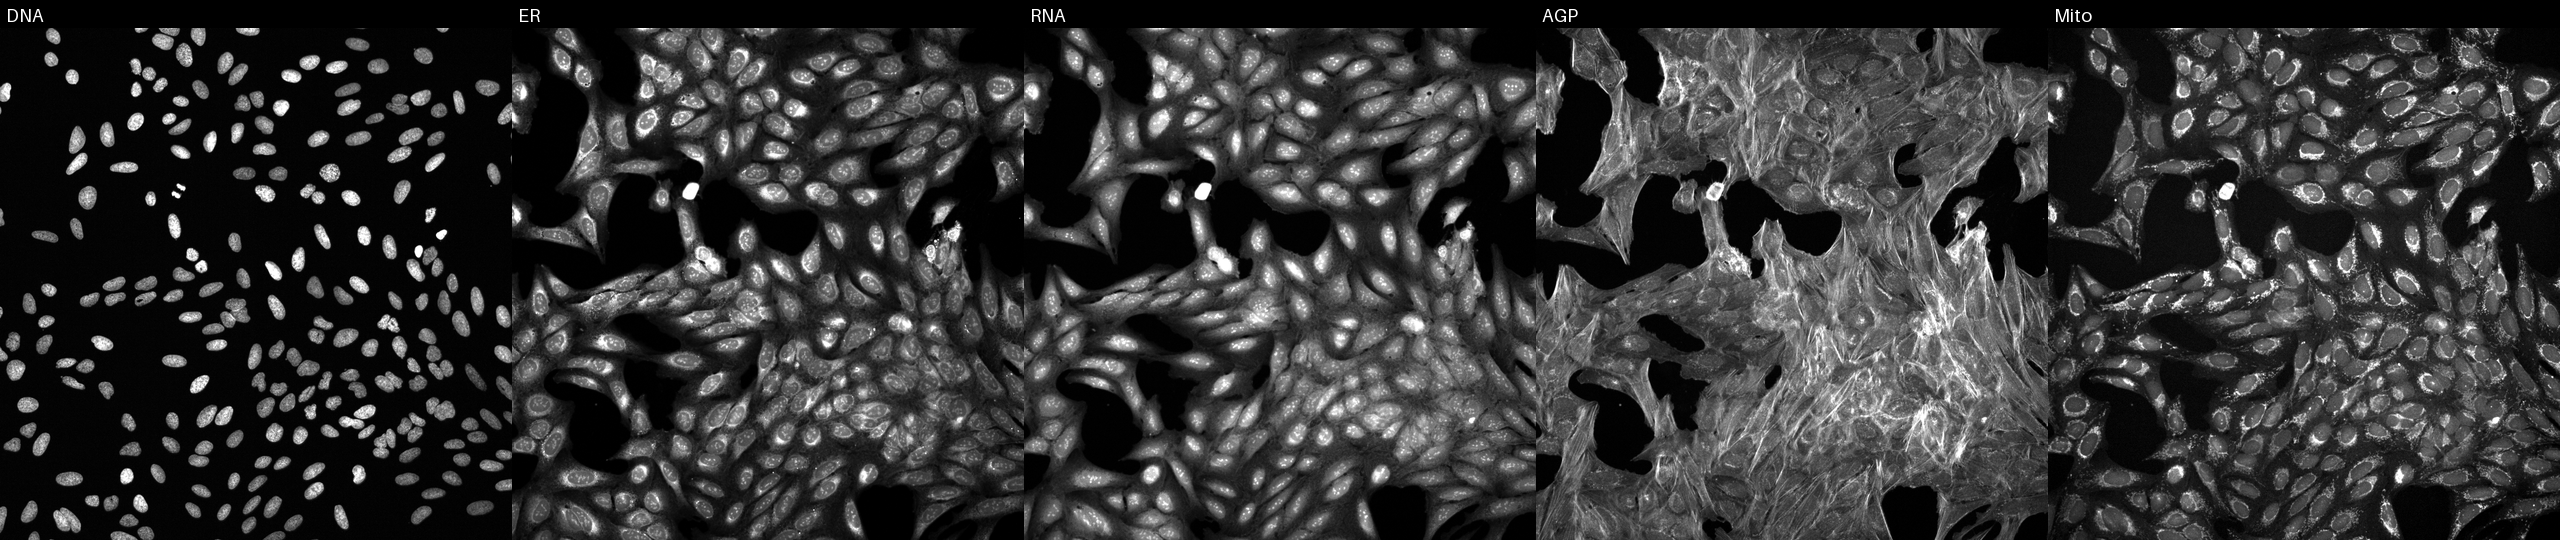
This image strip shows the five Cell Painting channels for a single field of U2OS cells treated with a small-molecule compound (InChIKey ZMUSCGJNJYXJBP-UHFFFAOYSA-N). From left to right: Hoechst 33342, concanavalin A, SYTO 14, phalloidin and WGA, MitoTracker. Source 6, plate 110000293093, well G05.